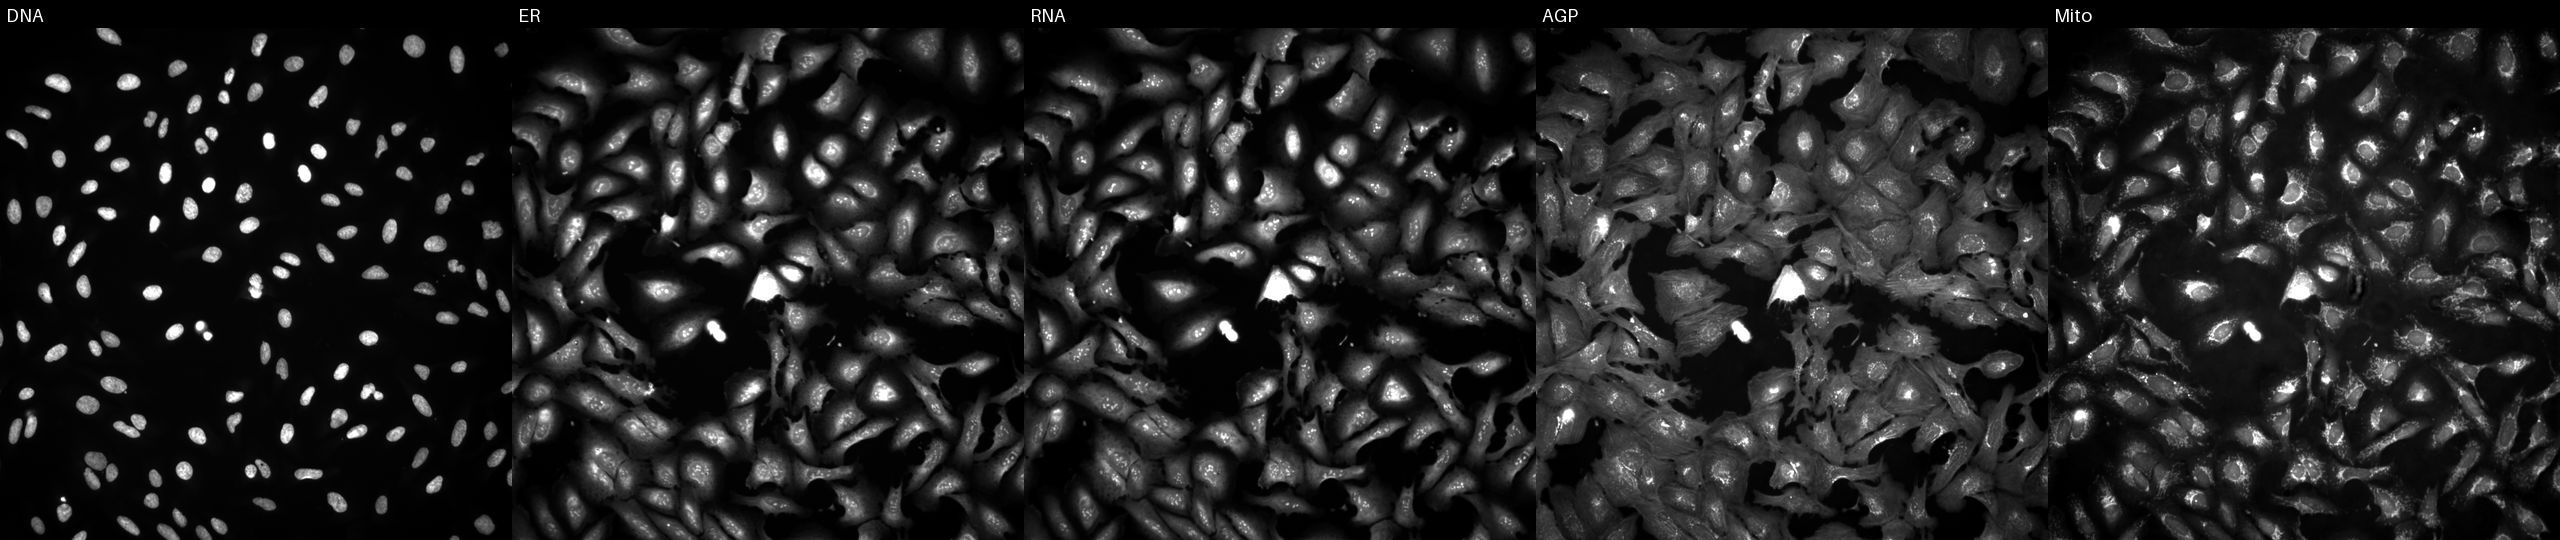
High-content fluorescence microscopy (Cell Painting). Cell line: U2OS. Perturbation: overexpressing DNAJC6 via ORF transduction (JUMP id JCP2022_910651). From left to right: DNA (nuclei); ER (endoplasmic reticulum); RNA (nucleoli and cytoplasmic RNA); AGP (actin cytoskeleton, Golgi, and plasma membrane); Mito (mitochondria).